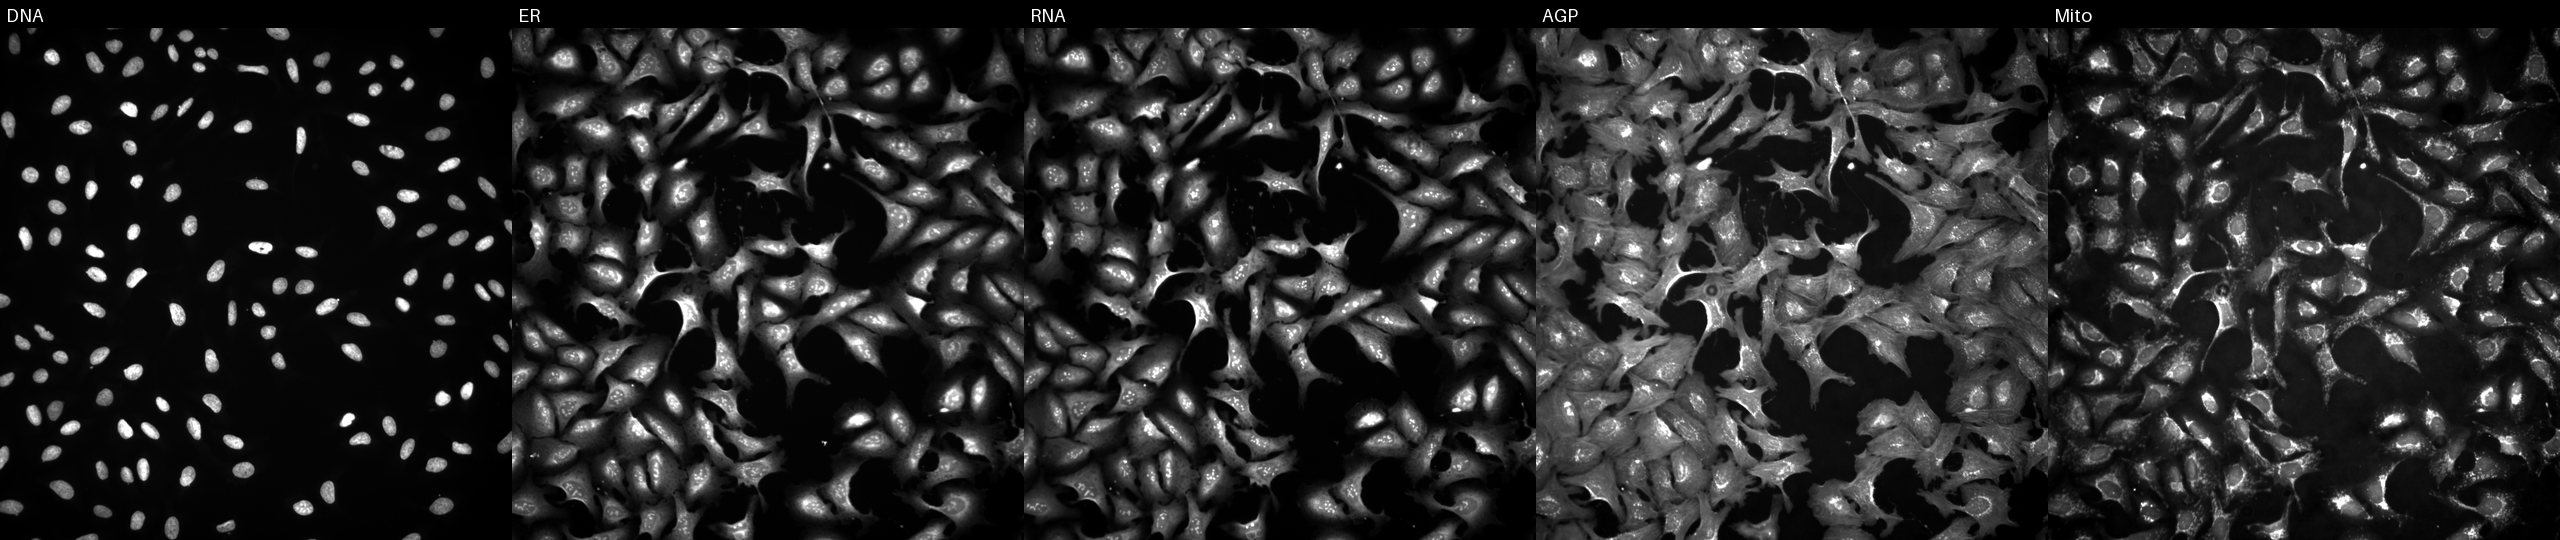
Five-channel Cell Painting image of U2OS cells overexpressing IKBKB via ORF transduction (JUMP id JCP2022_900787). The five panels, left to right, show DNA (nuclei); ER (endoplasmic reticulum); RNA (nucleoli and cytoplasmic RNA); AGP (actin cytoskeleton, Golgi, and plasma membrane); Mito (mitochondria).